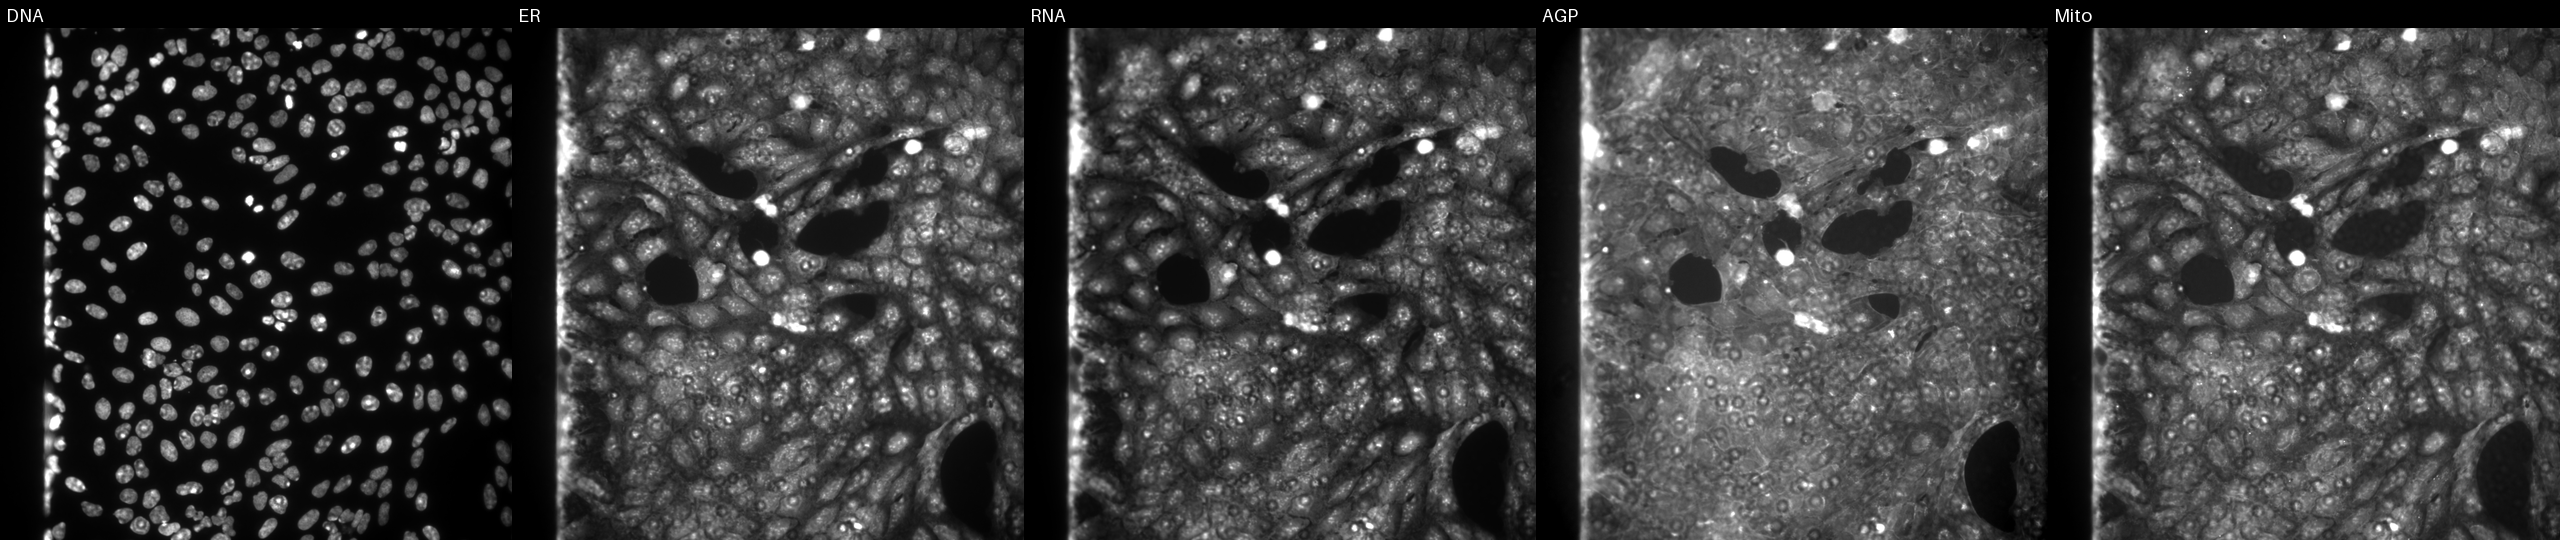
This image strip shows the five Cell Painting channels for a single field of U2OS cells treated with DMSO vehicle only (negative control). The five panels, left to right, show DNA, ER, RNA, AGP, and Mito.